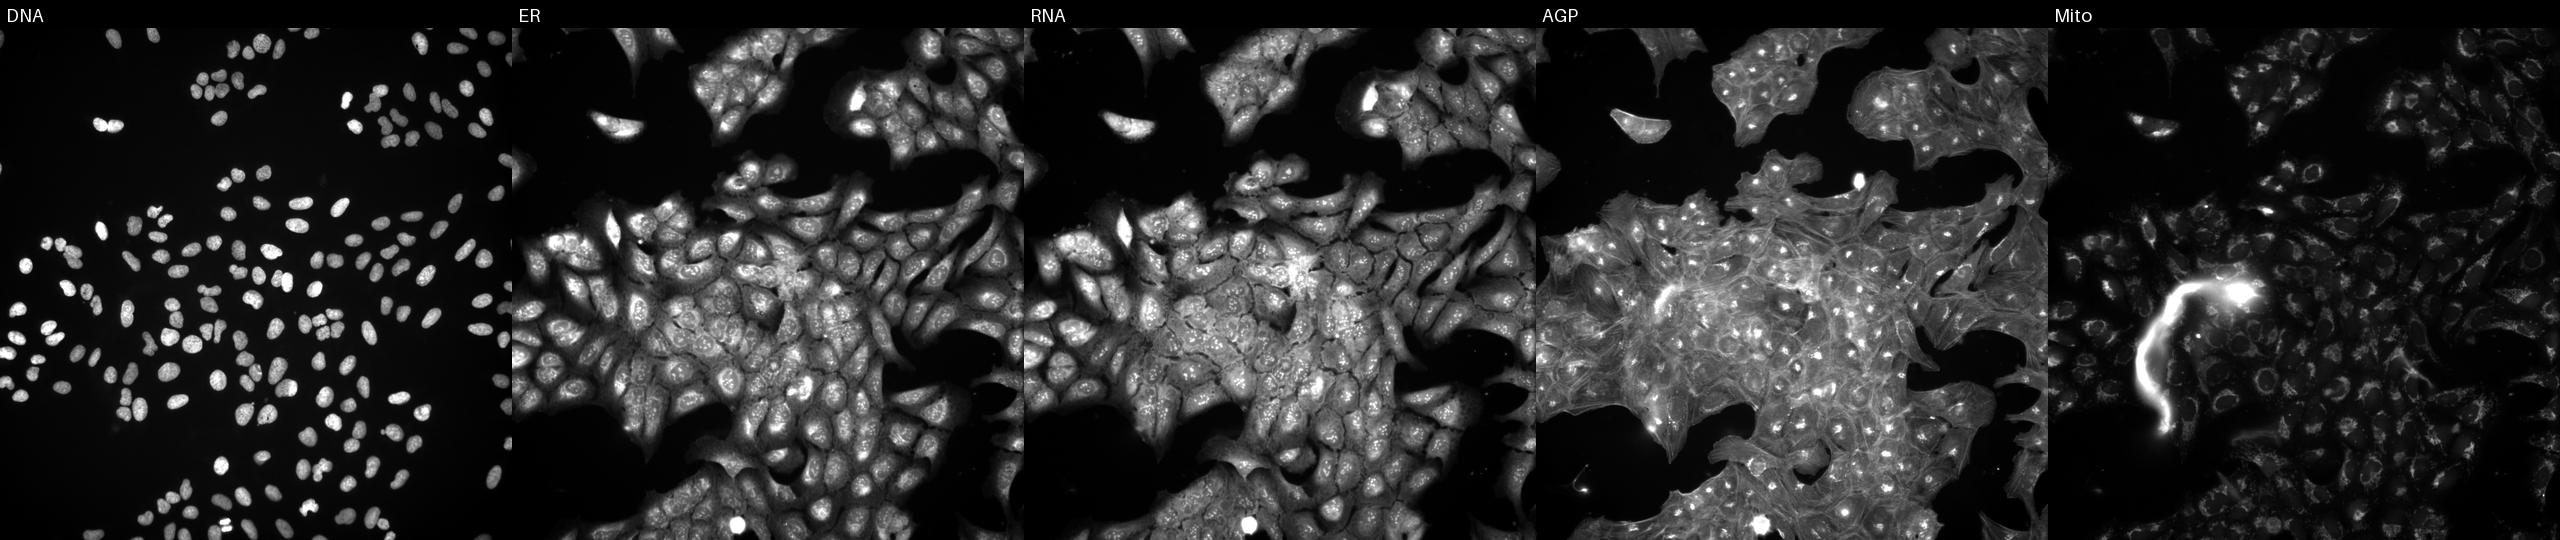
This image strip shows the five Cell Painting channels for a single field of U2OS cells in an empty control well (no perturbation) (JUMP id JCP2022_999999). From left to right: Hoechst 33342, concanavalin A, SYTO 14, phalloidin and WGA, MitoTracker.